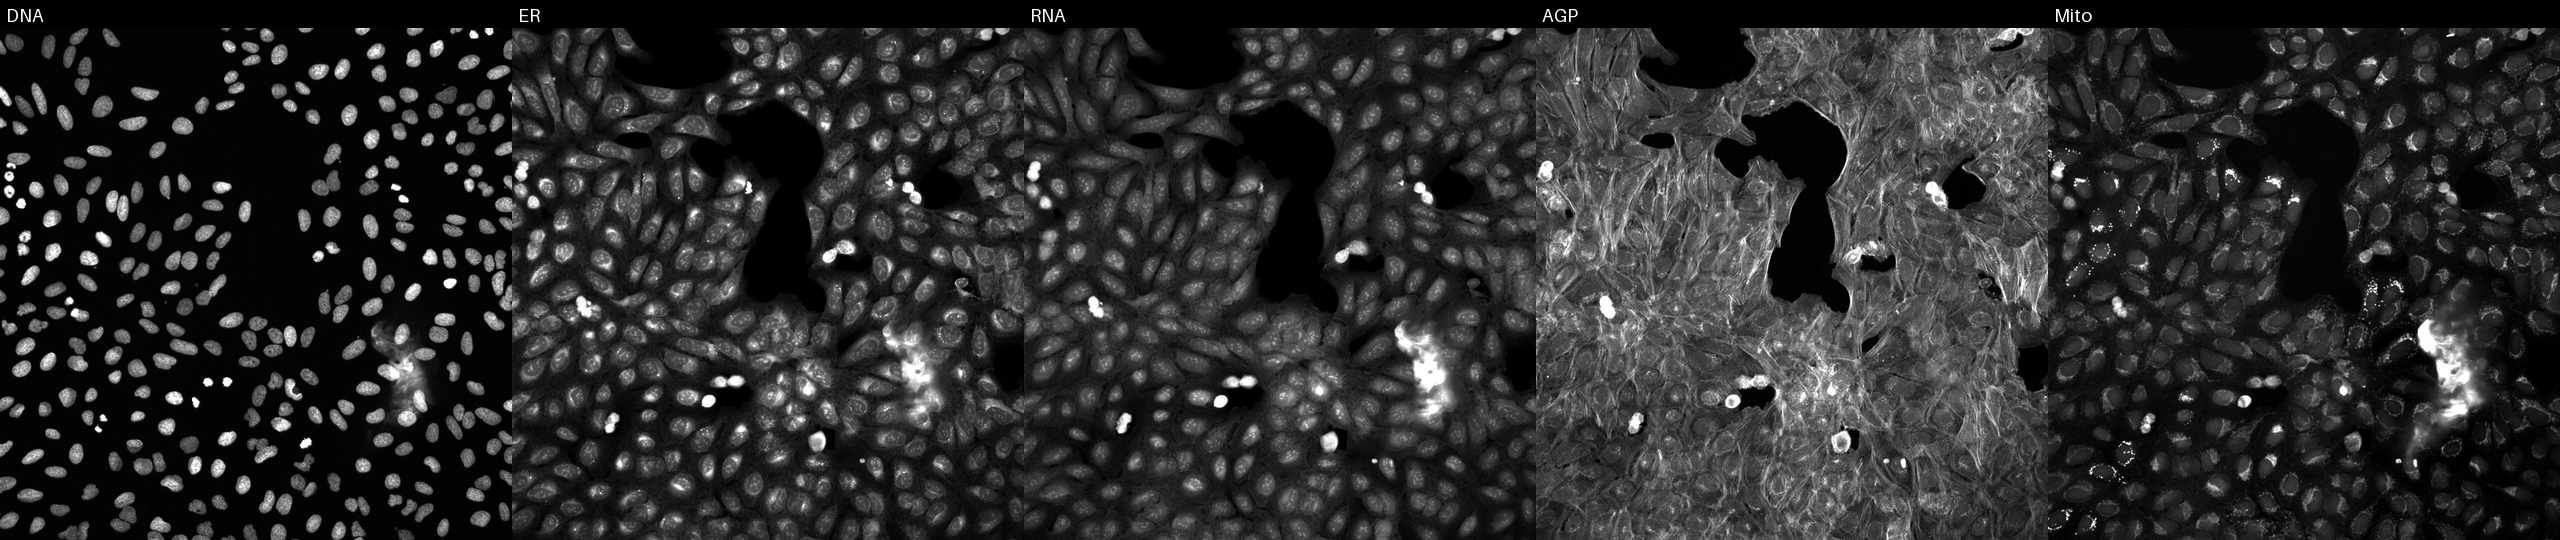
U2OS cells, Cell Painting assay, perturbed with a small-molecule compound (InChIKey SNICXCGAKADSCV-UHFFFAOYSA-N) (JUMP id JCP2022_084364). The five panels, left to right, show DNA (nuclei); ER (endoplasmic reticulum); RNA (nucleoli and cytoplasmic RNA); AGP (actin cytoskeleton, Golgi, and plasma membrane); Mito (mitochondria). Each panel is percentile-stretched 16-bit fluorescence.